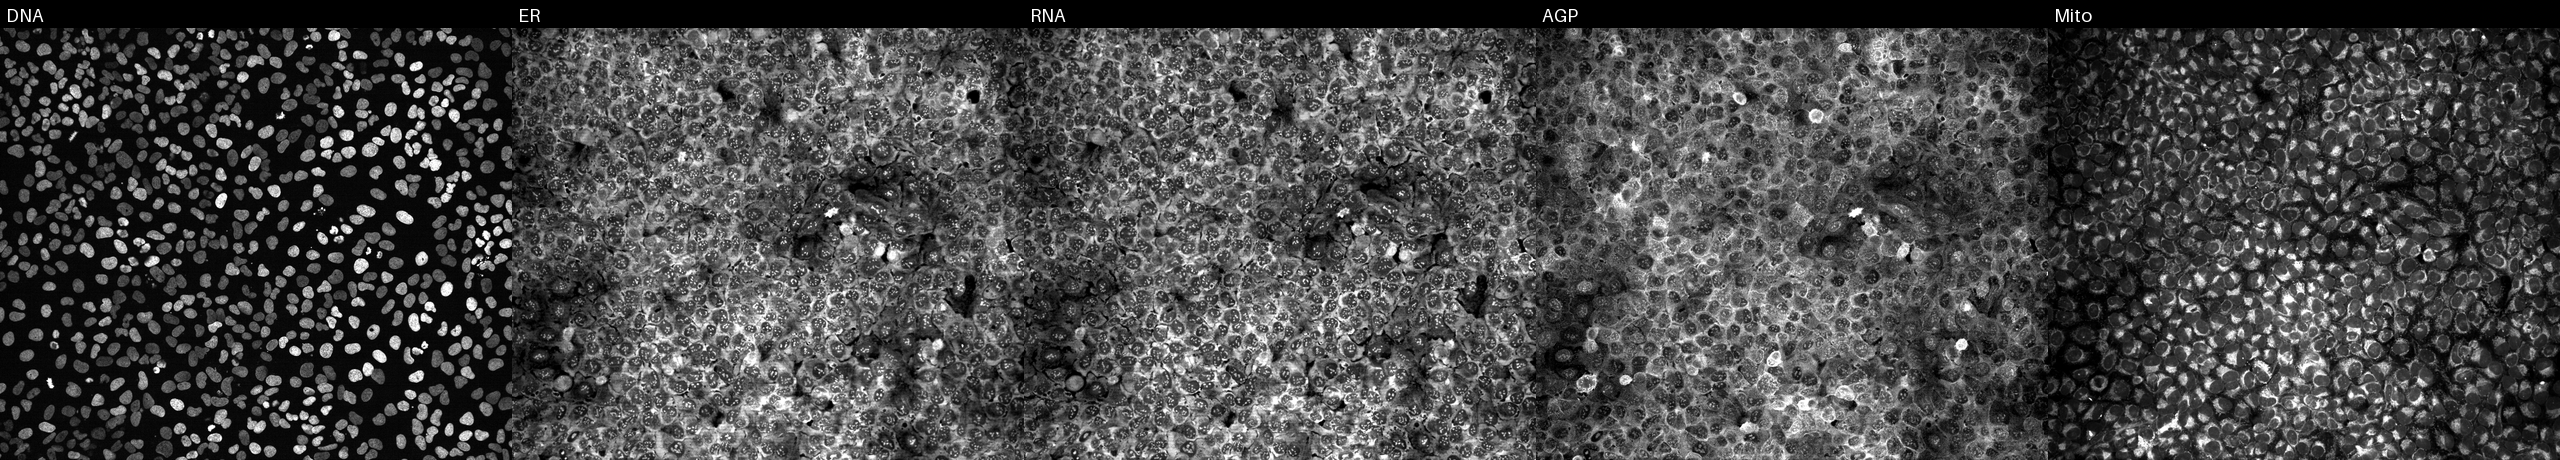
This image strip shows the five Cell Painting channels for a single field of U2OS cells exposed to the positive-control compound quinidine. The five panels, left to right, show DNA (nuclei); ER (endoplasmic reticulum); RNA (nucleoli and cytoplasmic RNA); AGP (actin cytoskeleton, Golgi, and plasma membrane); Mito (mitochondria). Source 13, plate CP-CC9-R4-03, well O01.